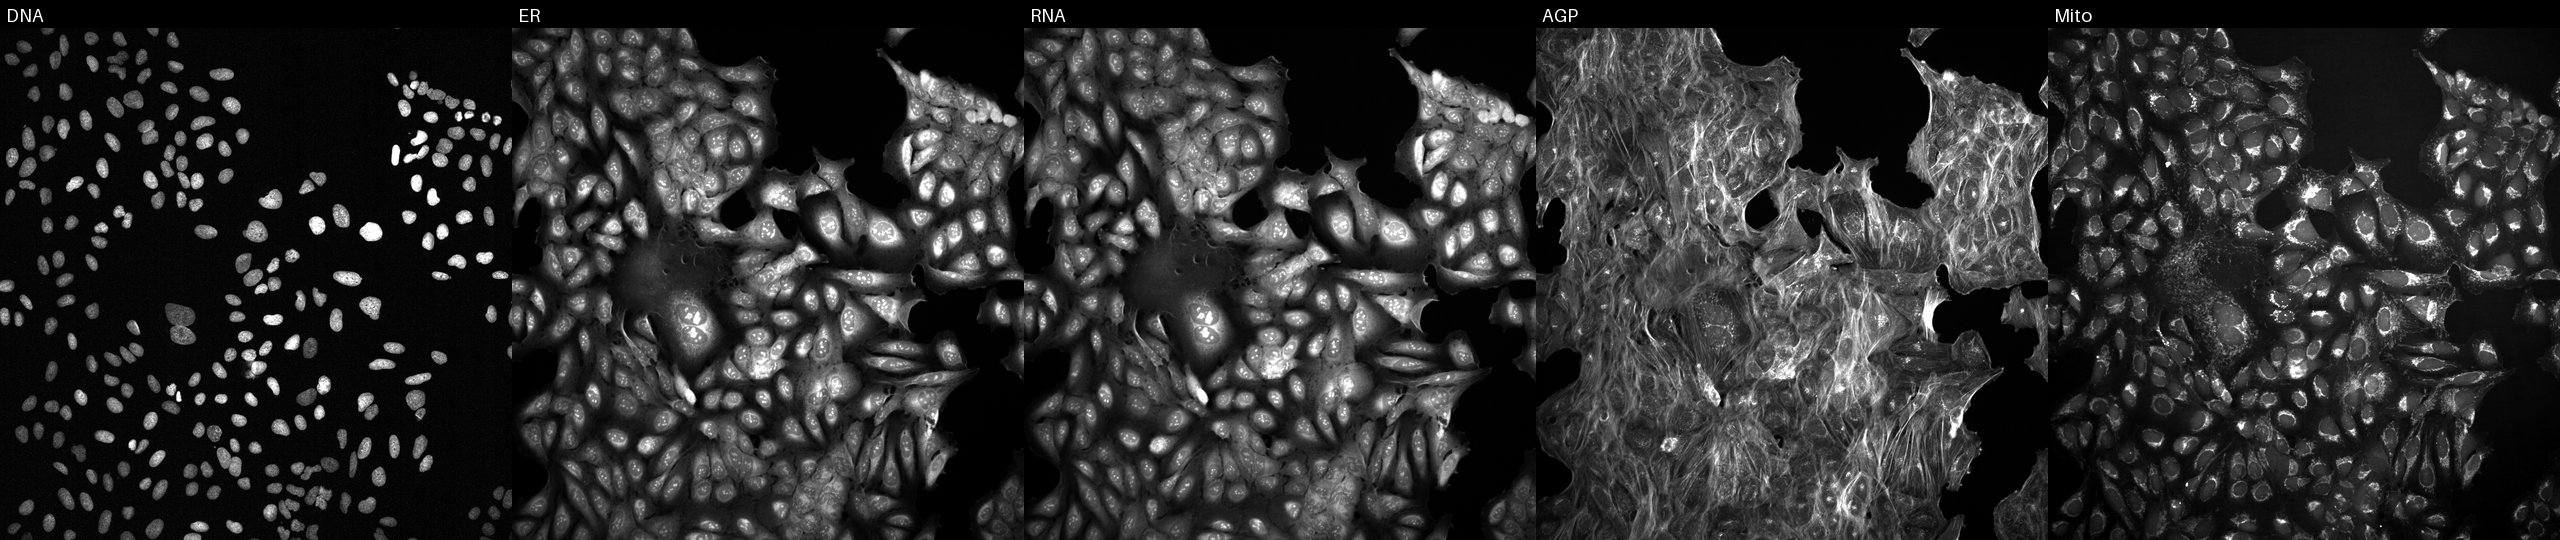
Panels show, left to right, DNA, ER, RNA, AGP, and Mito. U2OS osteosarcoma cells treated with quinidine (positive-control compound). Cell Painting assay, JUMP-CP dataset. Source 2, plate 1053601756, well O01.